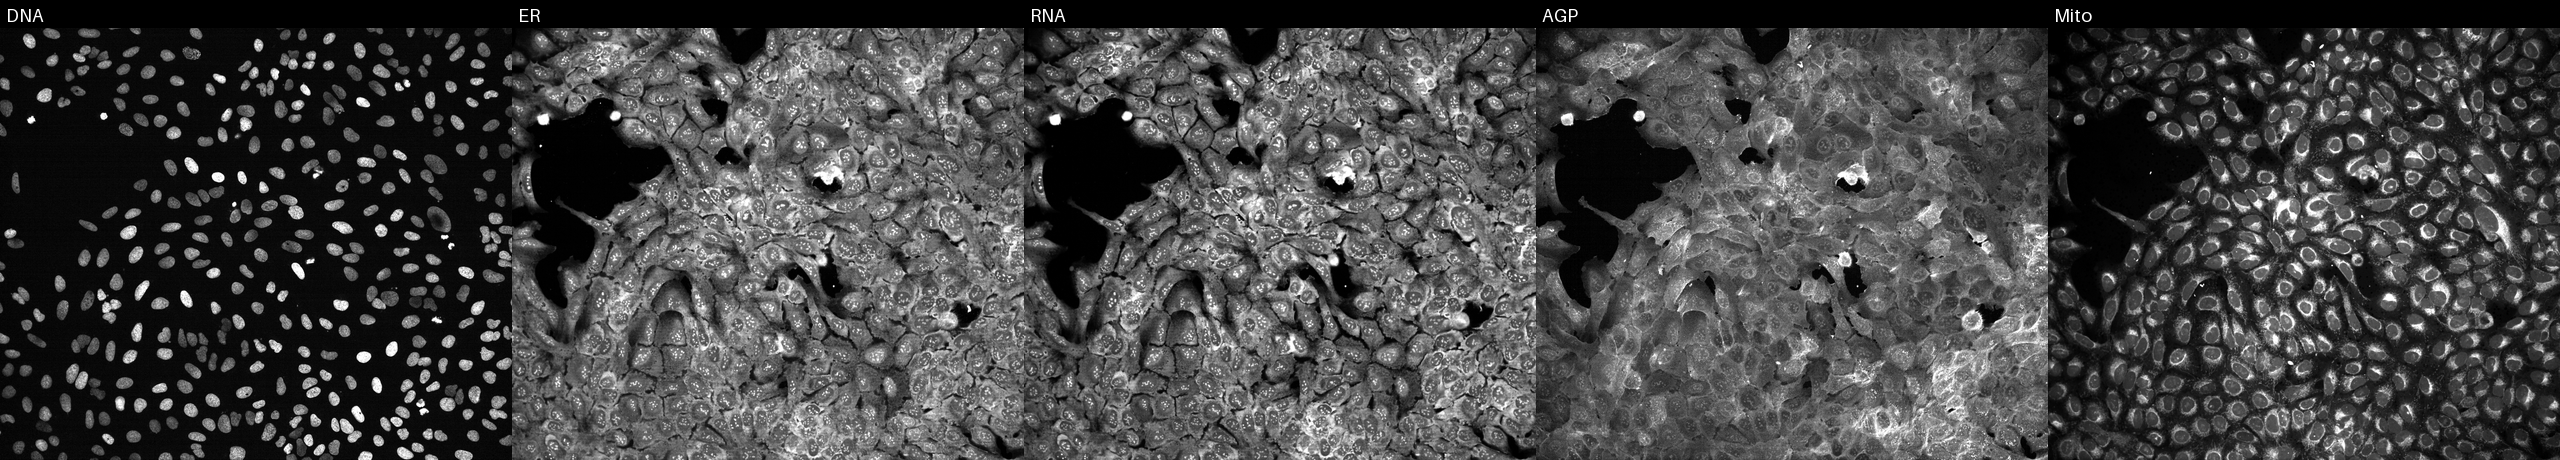
From left to right: Hoechst 33342, concanavalin A, SYTO 14, phalloidin and WGA, MitoTracker. U2OS osteosarcoma cells CRISPR-edited to disrupt ABCC6 (JUMP id JCP2022_800048). Cell Painting assay, JUMP-CP dataset. Source 13, plate CP-CC9-R2-01, well D19.